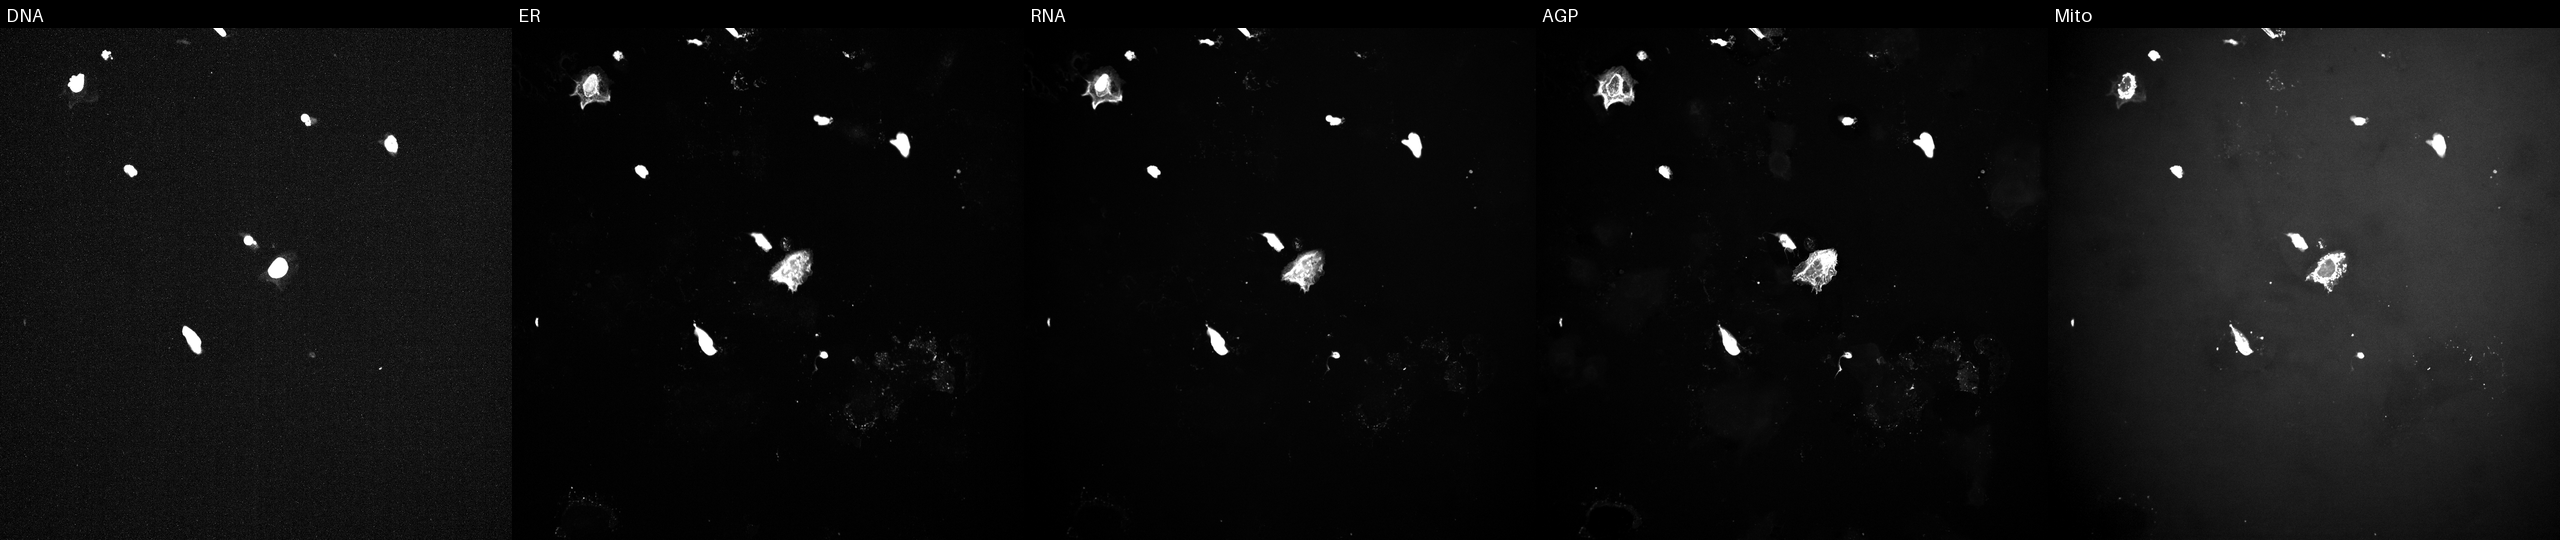
U2OS cells, Cell Painting assay, exposed to a small-molecule compound [SMILES: CCCC(N=c1[nH]c(-c2ccc(NC(=O)NCC)c(OC)c2)ncc1C)c1cccnc1]. The five panels, left to right, show Hoechst 33342, concanavalin A, SYTO 14, phalloidin and WGA, MitoTracker. Each panel is percentile-stretched 16-bit fluorescence. Source 10, plate Dest210726-160150, well M15.